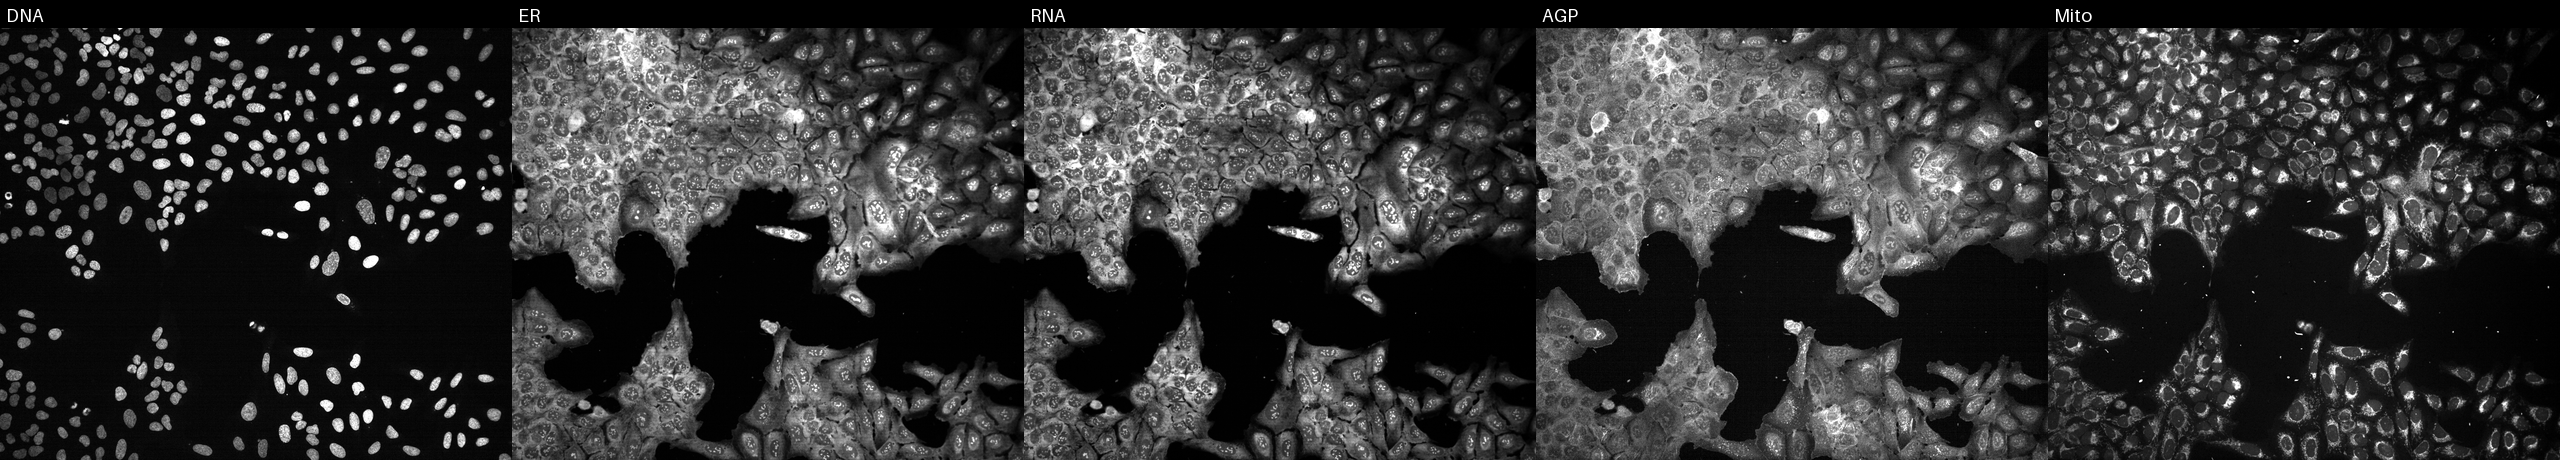
JUMP Cell Painting — CRISPR plate. U2OS cells with GNAZ knocked out by CRISPR (JUMP id JCP2022_802769). Panels show, left to right, Hoechst 33342, concanavalin A, SYTO 14, phalloidin and WGA, MitoTracker.